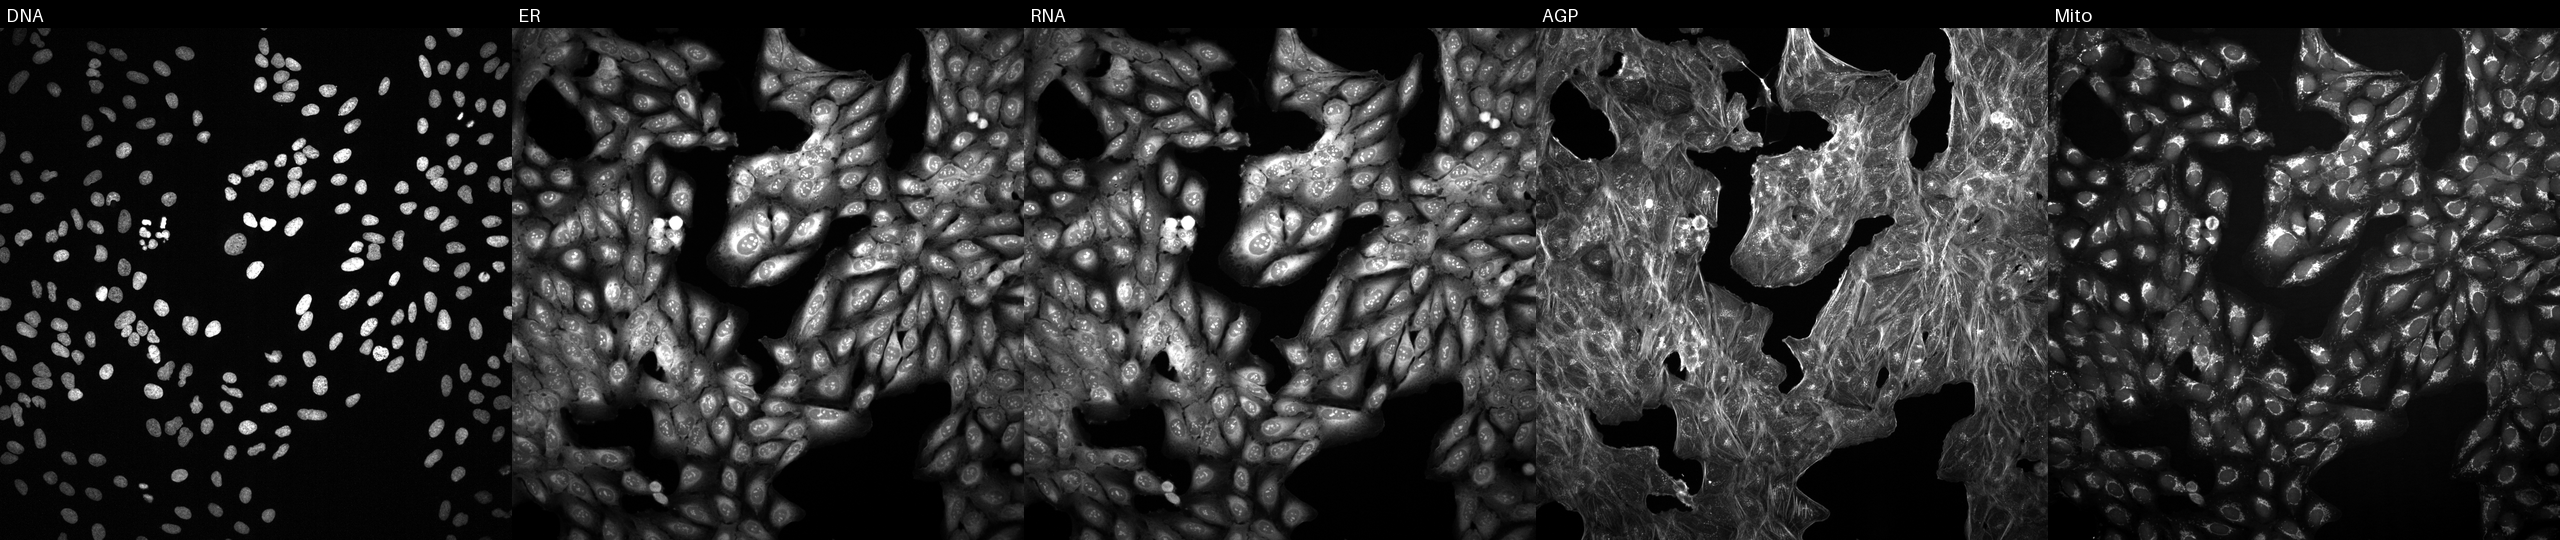
JUMP Cell Painting — TARGET2 plate. U2OS cells treated with a small-molecule compound (InChIKey JDVVGAQPNNXQDW-UHFFFAOYSA-N) (JUMP id JCP2022_039116). The five panels, left to right, show Hoechst 33342, concanavalin A, SYTO 14, phalloidin and WGA, MitoTracker. Source 2, plate 1053597936, well N21.